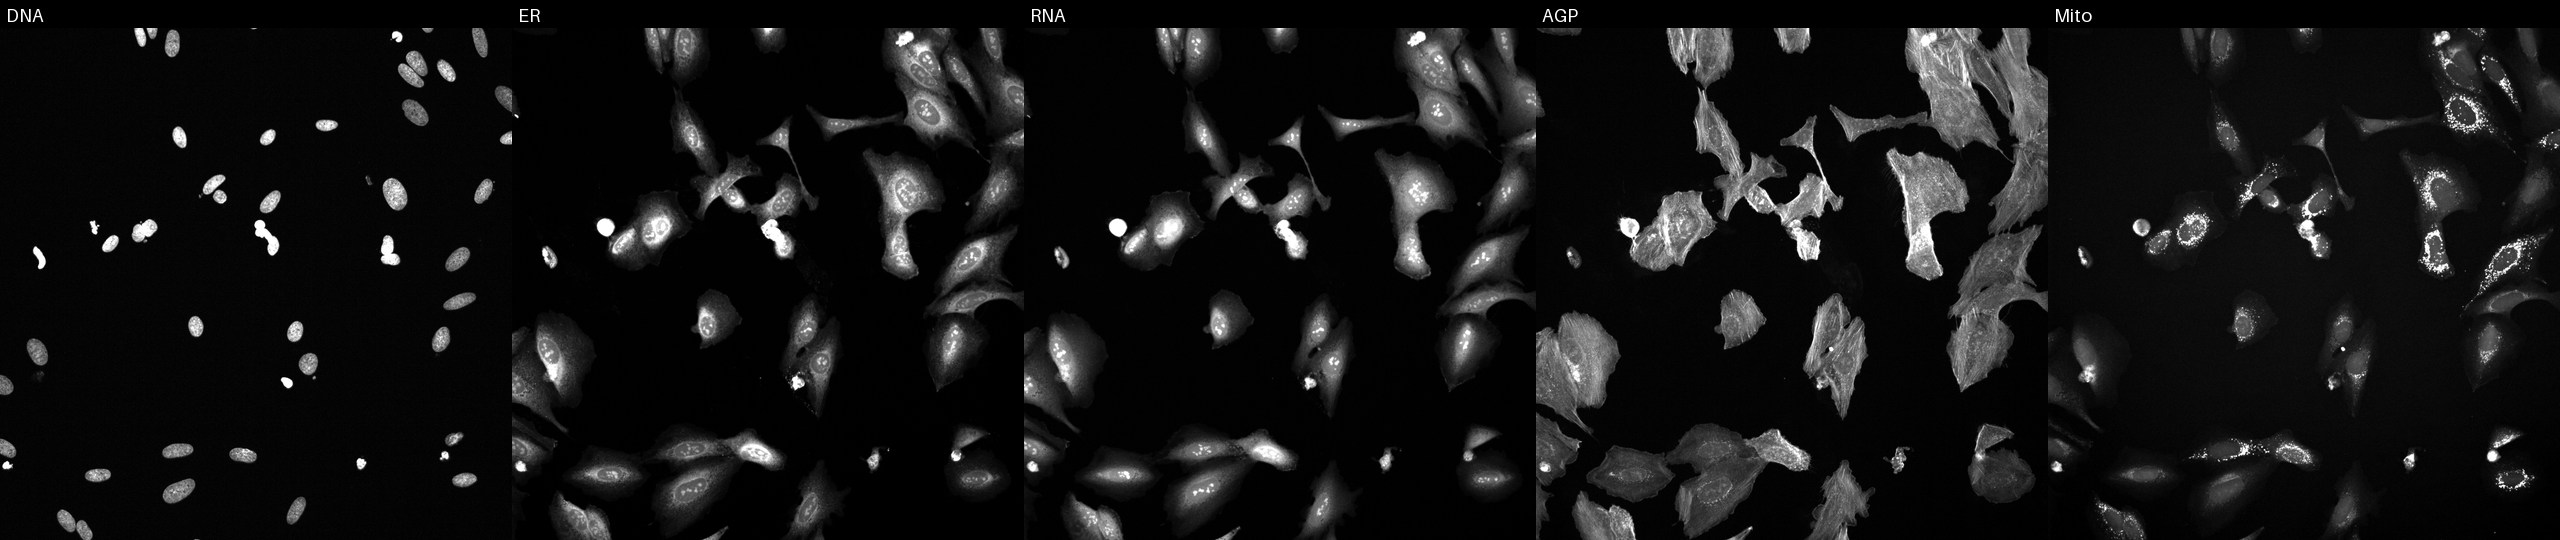
Five-channel Cell Painting image of U2OS cells perturbed with a small-molecule compound (InChIKey NQQBNZBOOHHVQP-UHFFFAOYSA-N) (JUMP id JCP2022_060734). Panels show, left to right, DNA, ER, RNA, AGP, and Mito.